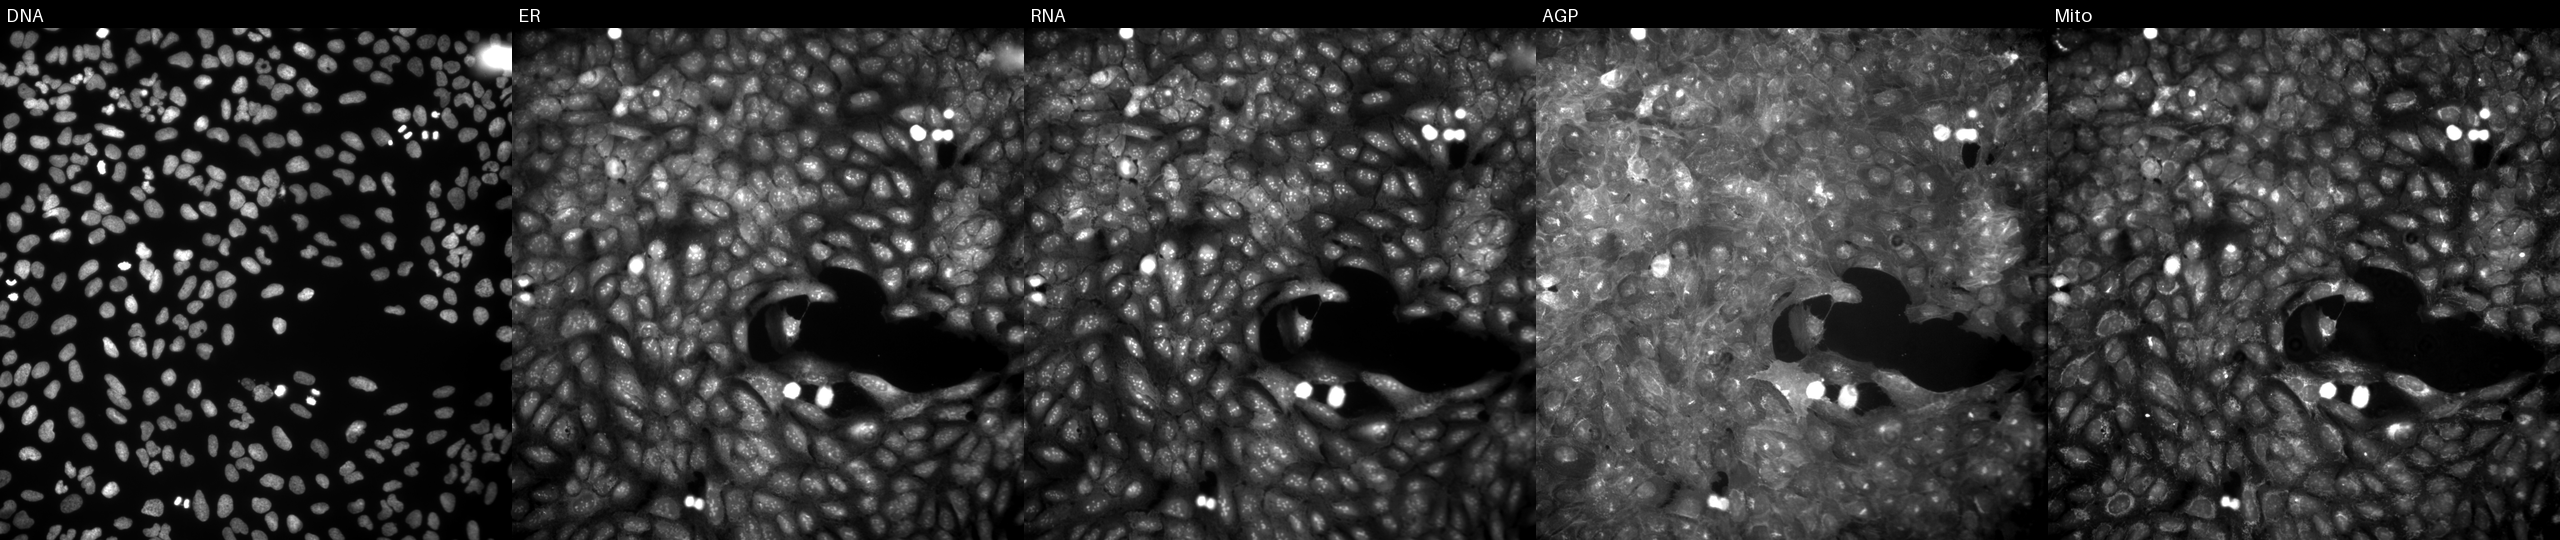
This image strip shows the five Cell Painting channels for a single field of U2OS cells perturbed with a small-molecule compound (InChIKey KOYYJLVDWOKNKO-UHFFFAOYSA-N) (JUMP id JCP2022_046040). Panels show, left to right, Hoechst 33342, concanavalin A, SYTO 14, phalloidin and WGA, MitoTracker.